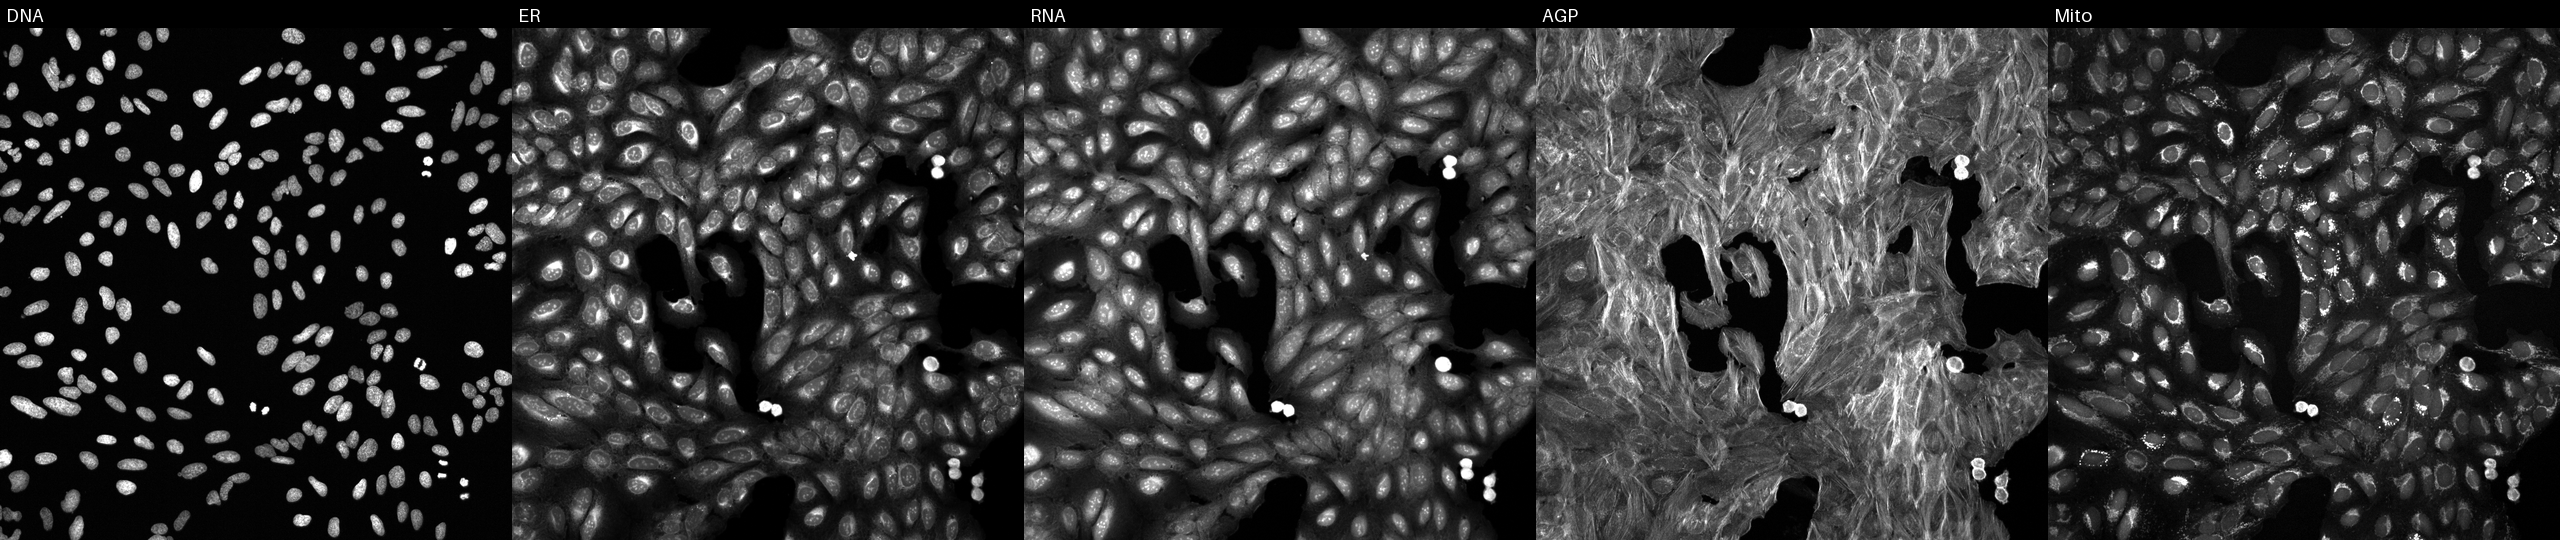
Five-channel Cell Painting image of U2OS cells treated with DMSO vehicle only (negative control) (JUMP id JCP2022_033924). Panels show, left to right, Hoechst 33342, concanavalin A, SYTO 14, phalloidin and WGA, MitoTracker.